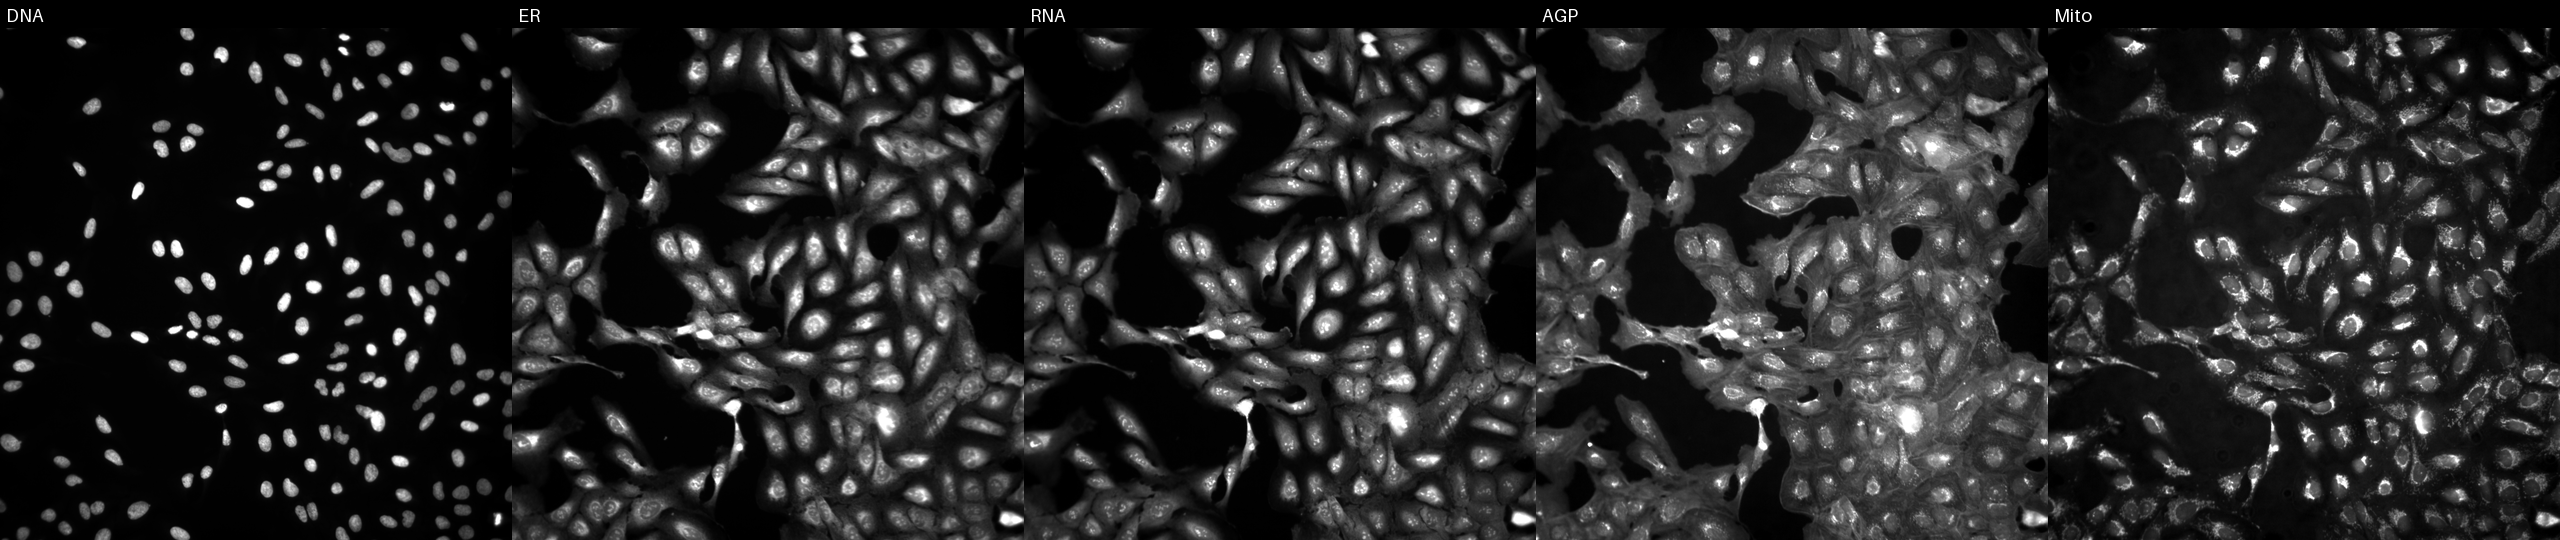
High-content fluorescence microscopy (Cell Painting). Cell line: U2OS. Perturbation: in an empty control well (no perturbation). Channels (left→right): DNA, ER, RNA, AGP, and Mito. Source 4, plate BR00124793, well K23.